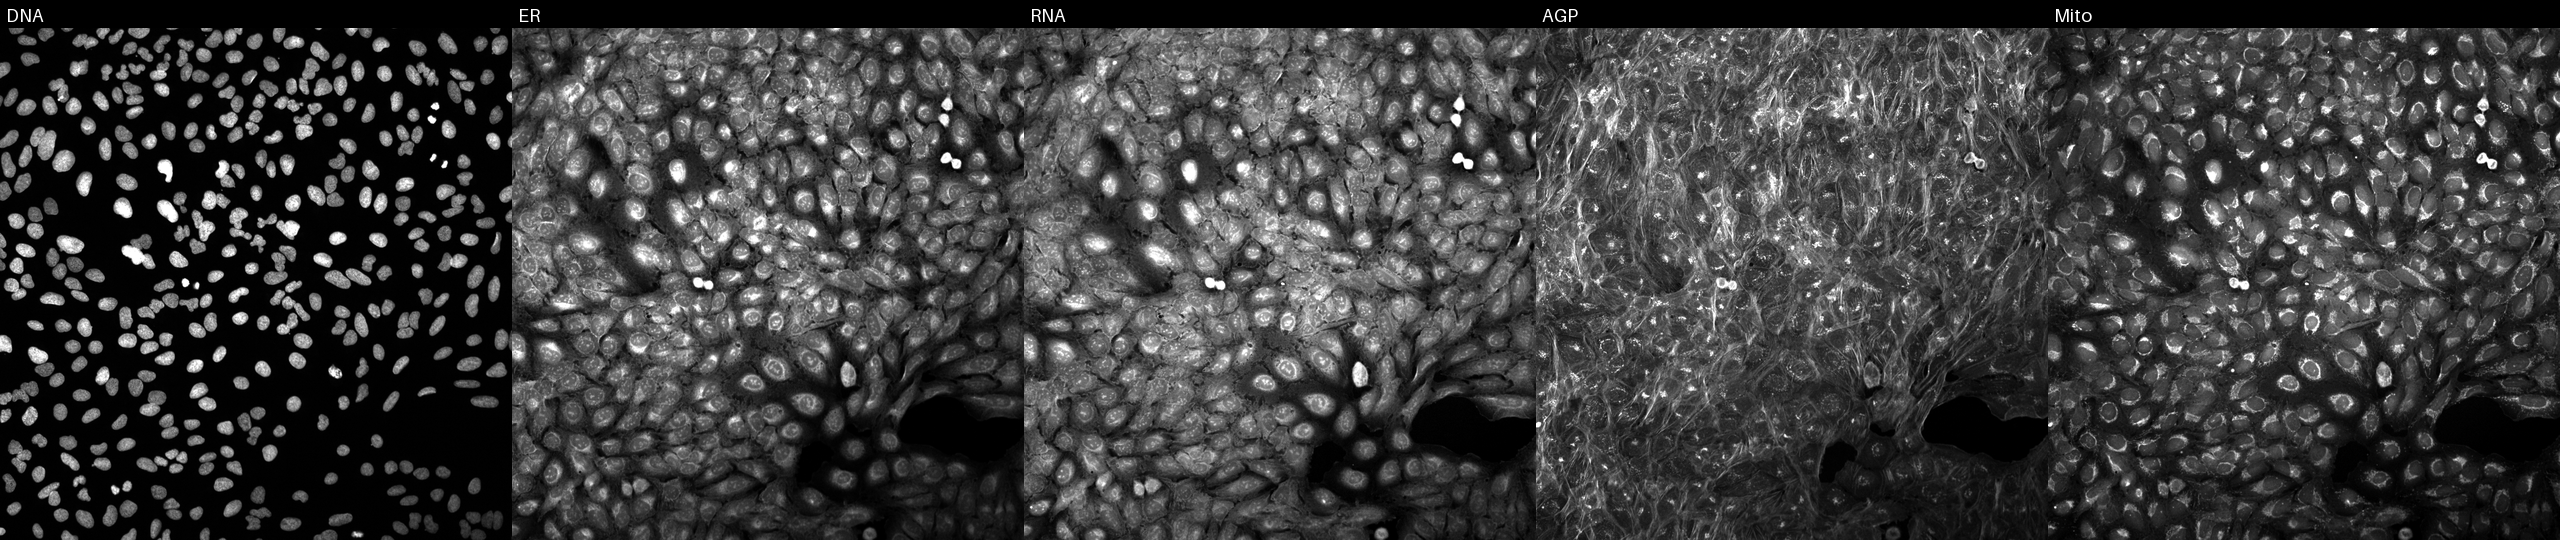
Channels (left→right): DNA (nuclei); ER (endoplasmic reticulum); RNA (nucleoli and cytoplasmic RNA); AGP (actin cytoskeleton, Golgi, and plasma membrane); Mito (mitochondria). U2OS osteosarcoma cells exposed to a small-molecule compound (JUMP id JCP2022_066287). Cell Painting assay, JUMP-CP dataset.